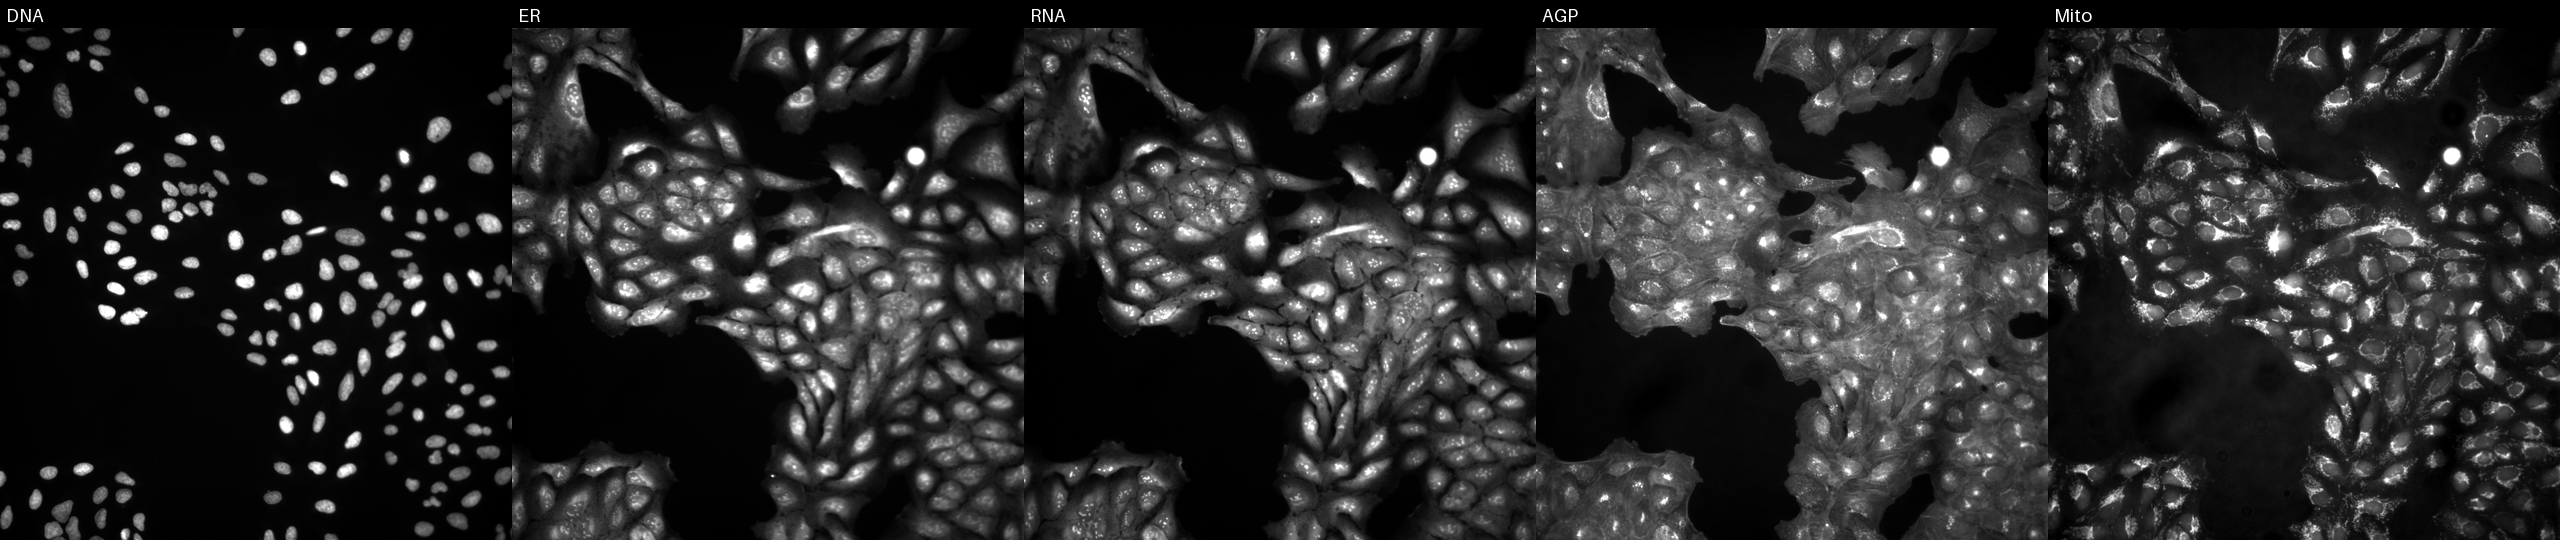
From left to right: DNA, ER, RNA, AGP, and Mito. U2OS osteosarcoma cells untreated (empty-well control) (JUMP id JCP2022_999999). Cell Painting assay, JUMP-CP dataset.